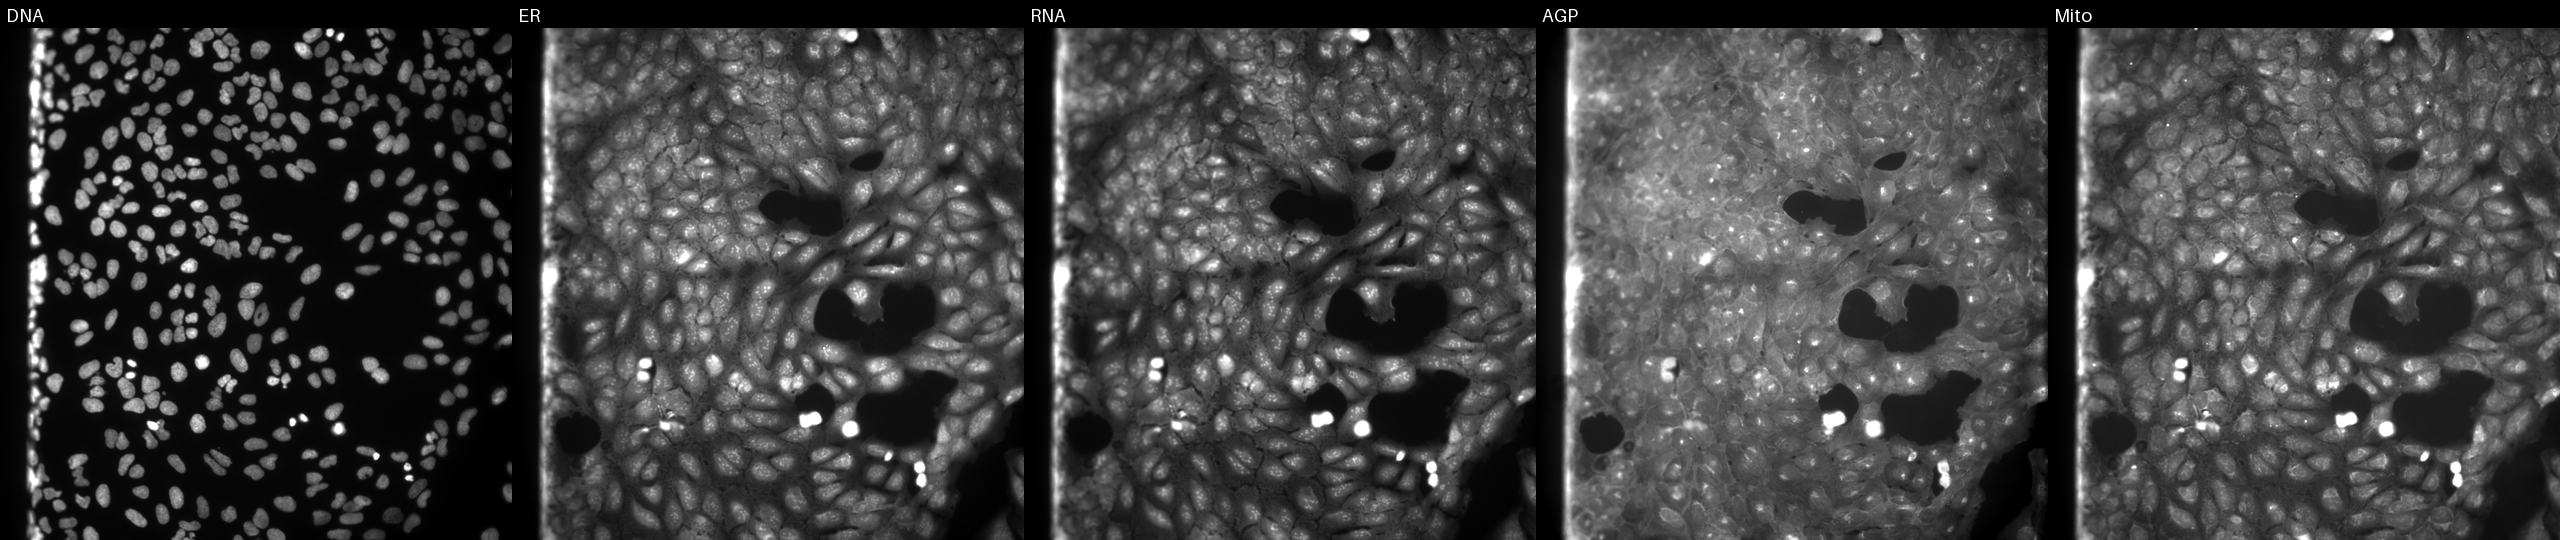
U2OS cells, Cell Painting assay, exposed to a small-molecule compound [SMILES: Oc1ccc(Cc2[nH]c(=S)n(Cc3ccccc3)c2O)cc1] (JUMP id JCP2022_058384). From left to right: Hoechst 33342, concanavalin A, SYTO 14, phalloidin and WGA, MitoTracker. Each panel is percentile-stretched 16-bit fluorescence.